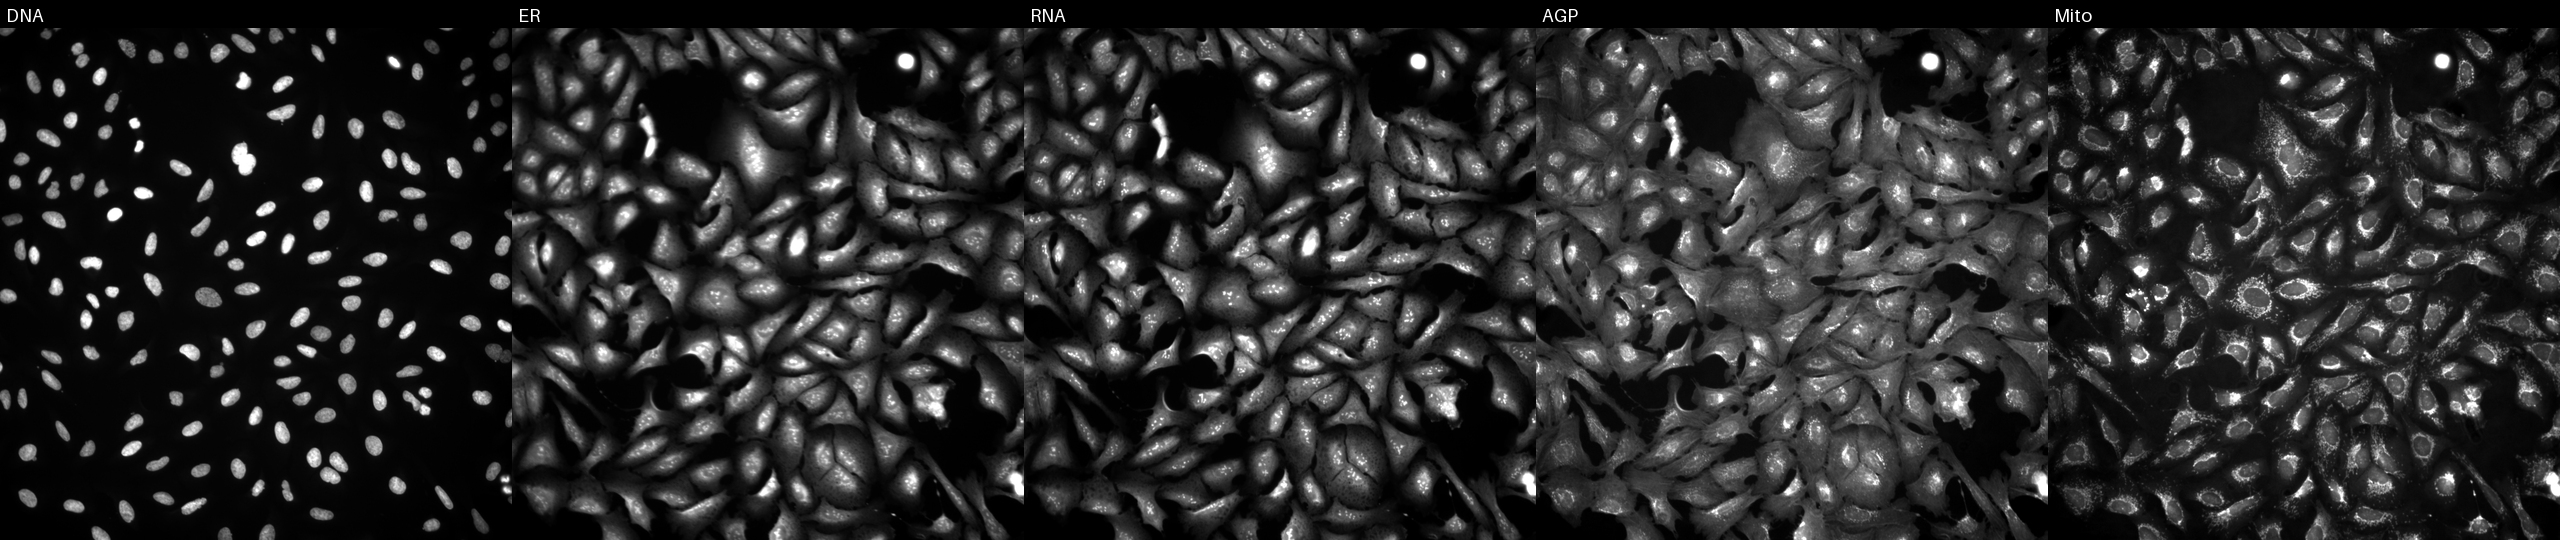
U2OS cells, Cell Painting assay, transduced with an ORF construct for TSPAN6. From left to right: Hoechst 33342, concanavalin A, SYTO 14, phalloidin and WGA, MitoTracker. Each panel is percentile-stretched 16-bit fluorescence.